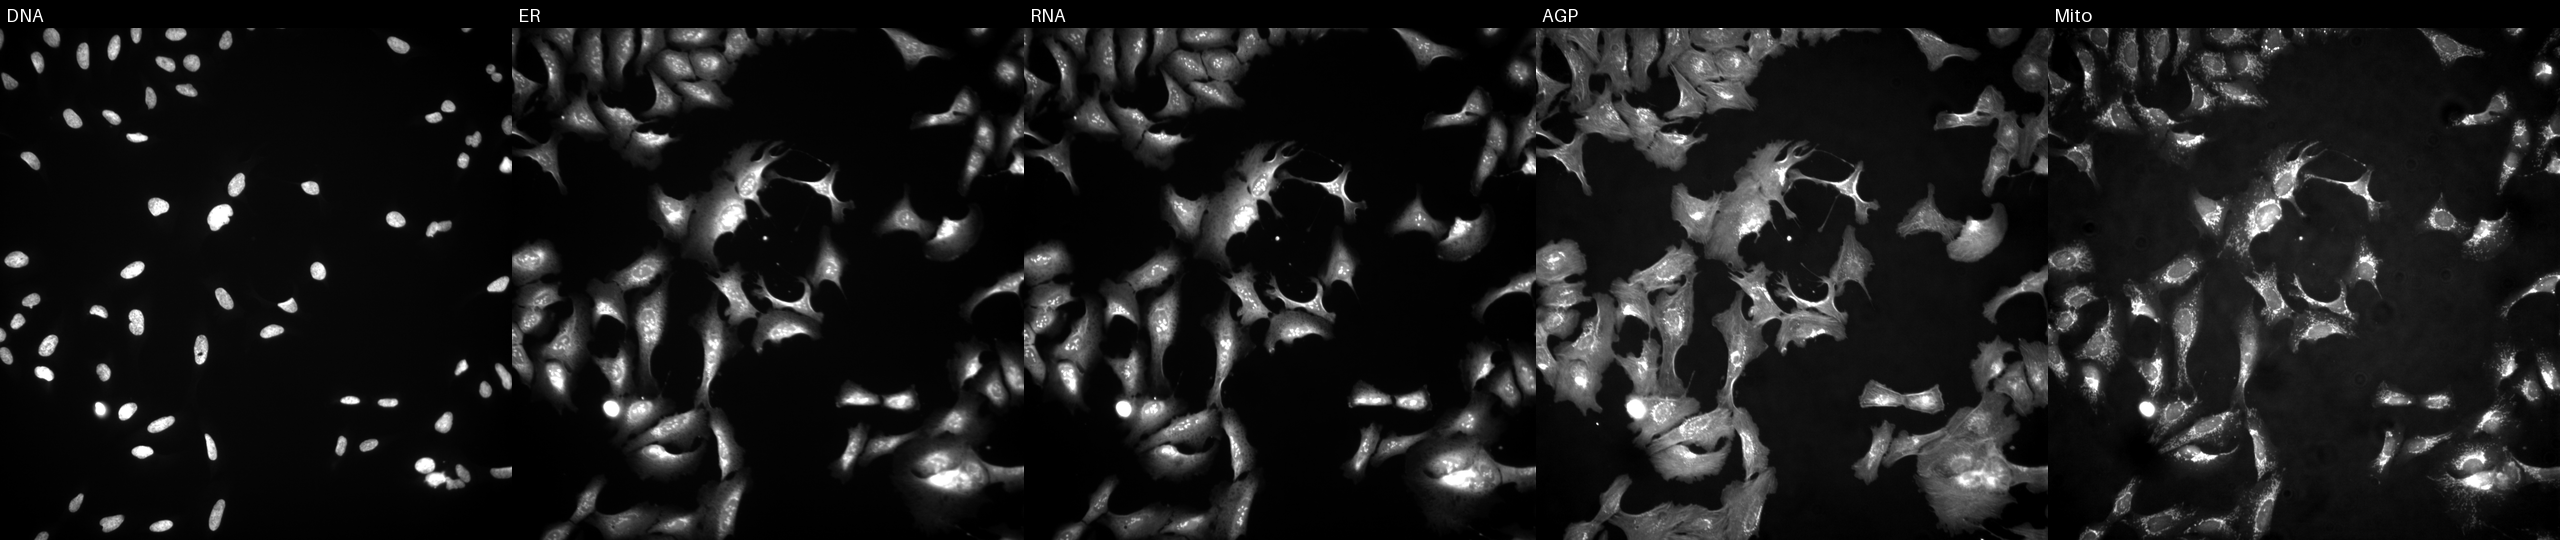
U2OS cells, Cell Painting assay, expressing eGFP (ORF positive control). From left to right: Hoechst 33342, concanavalin A, SYTO 14, phalloidin and WGA, MitoTracker. Each panel is percentile-stretched 16-bit fluorescence. Source 4, plate BR00124784, well P17.